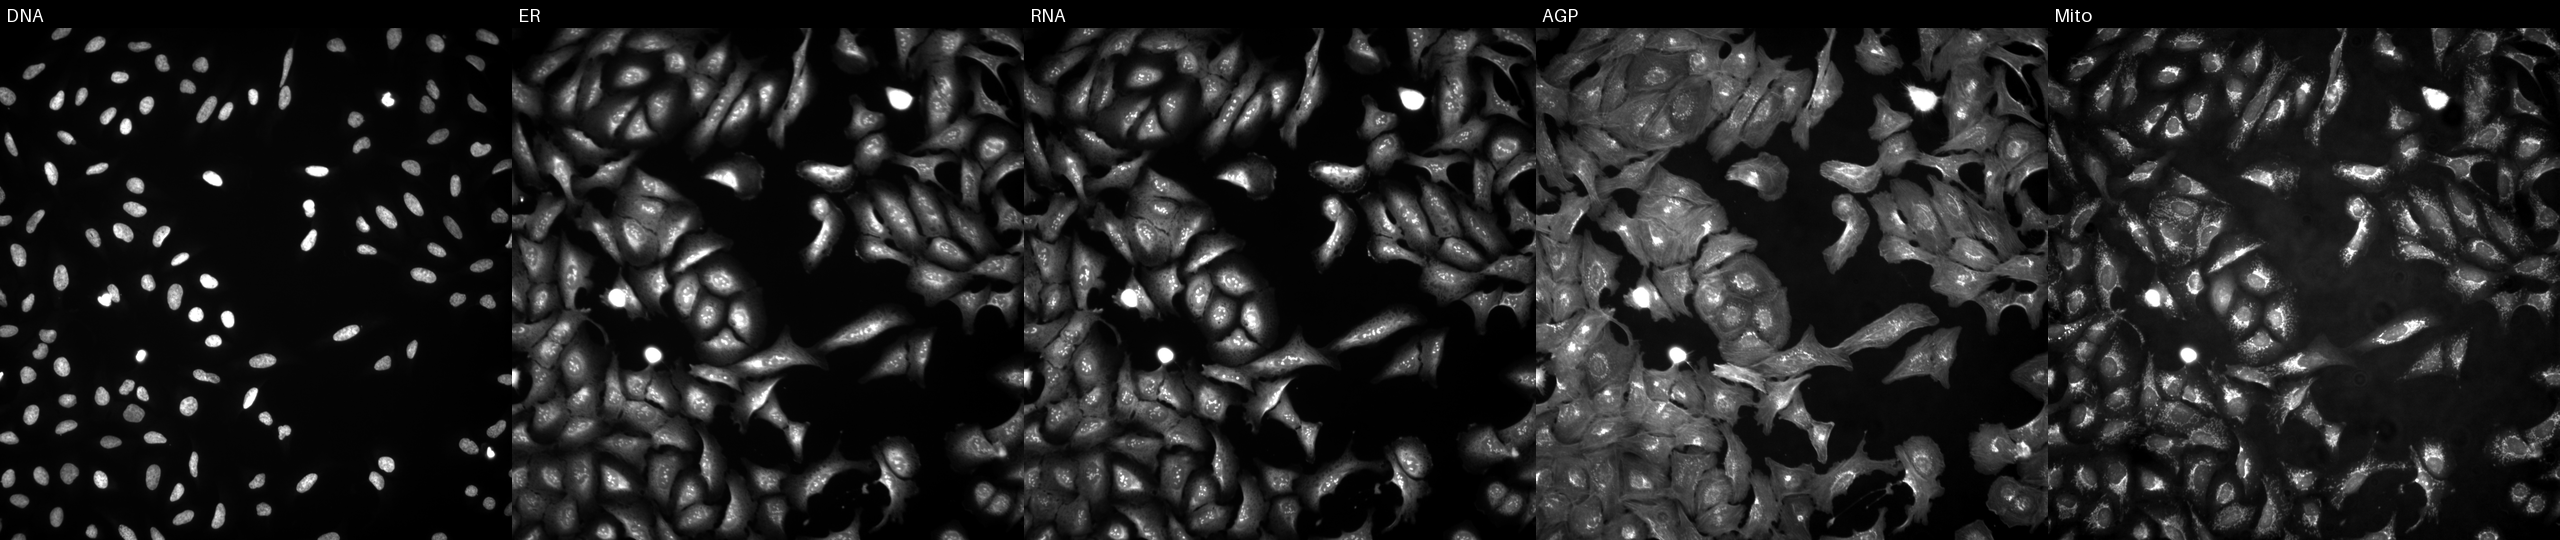
Five-channel Cell Painting image of U2OS cells with XLOC_003758 overexpressed (ORF). The five panels, left to right, show DNA (nuclei); ER (endoplasmic reticulum); RNA (nucleoli and cytoplasmic RNA); AGP (actin cytoskeleton, Golgi, and plasma membrane); Mito (mitochondria).